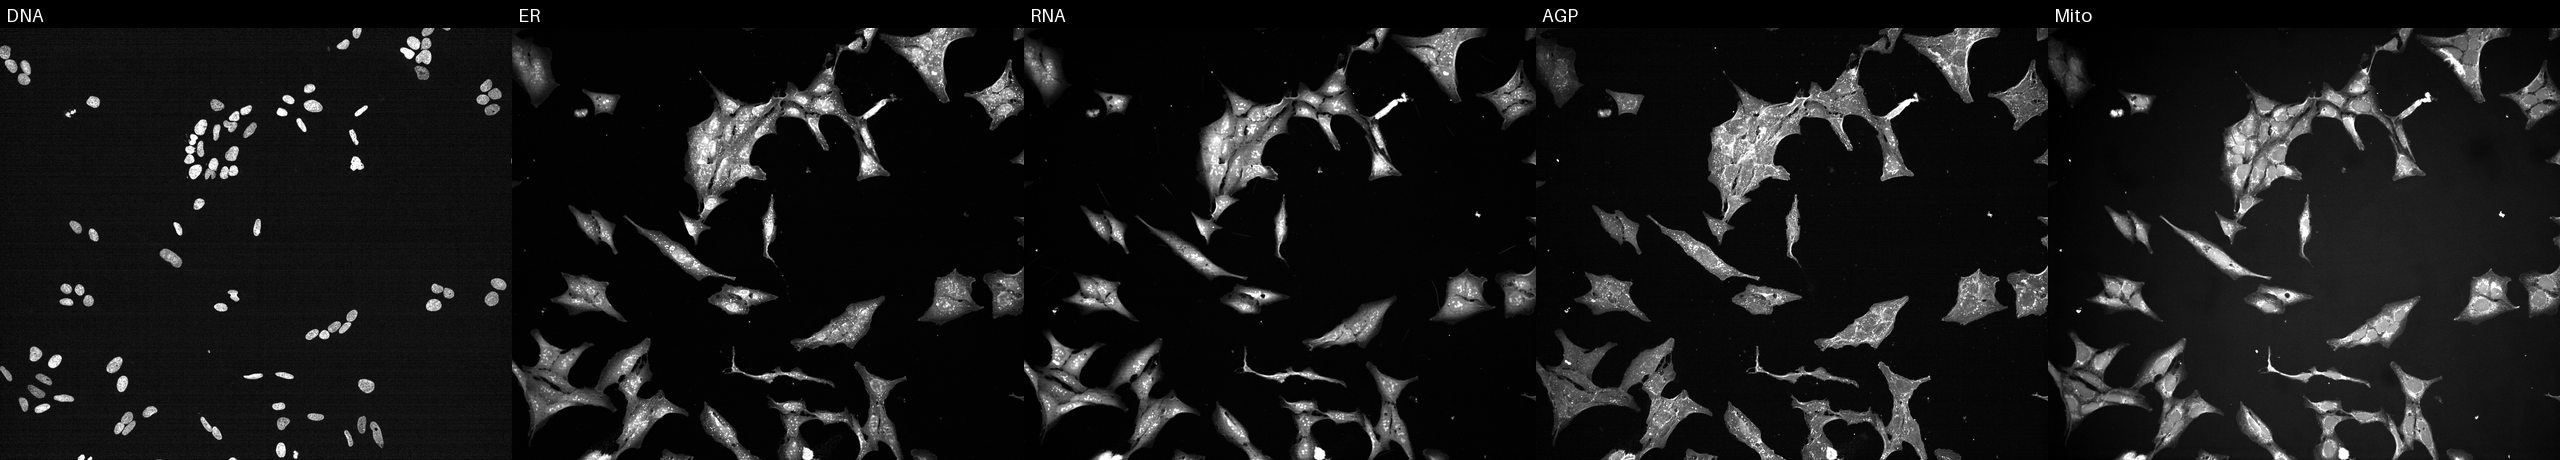
This image strip shows the five Cell Painting channels for a single field of U2OS cells exposed to a small-molecule compound (InChIKey KAJXOWFGKYKMMZ-UHFFFAOYSA-N) [SMILES: O=C1NC(=O)c2c1c1c3ccccc3[nH]c1c1[nH]c3ccccc3c21] (JUMP id JCP2022_043287). Panels show, left to right, DNA (nuclei); ER (endoplasmic reticulum); RNA (nucleoli and cytoplasmic RNA); AGP (actin cytoskeleton, Golgi, and plasma membrane); Mito (mitochondria).